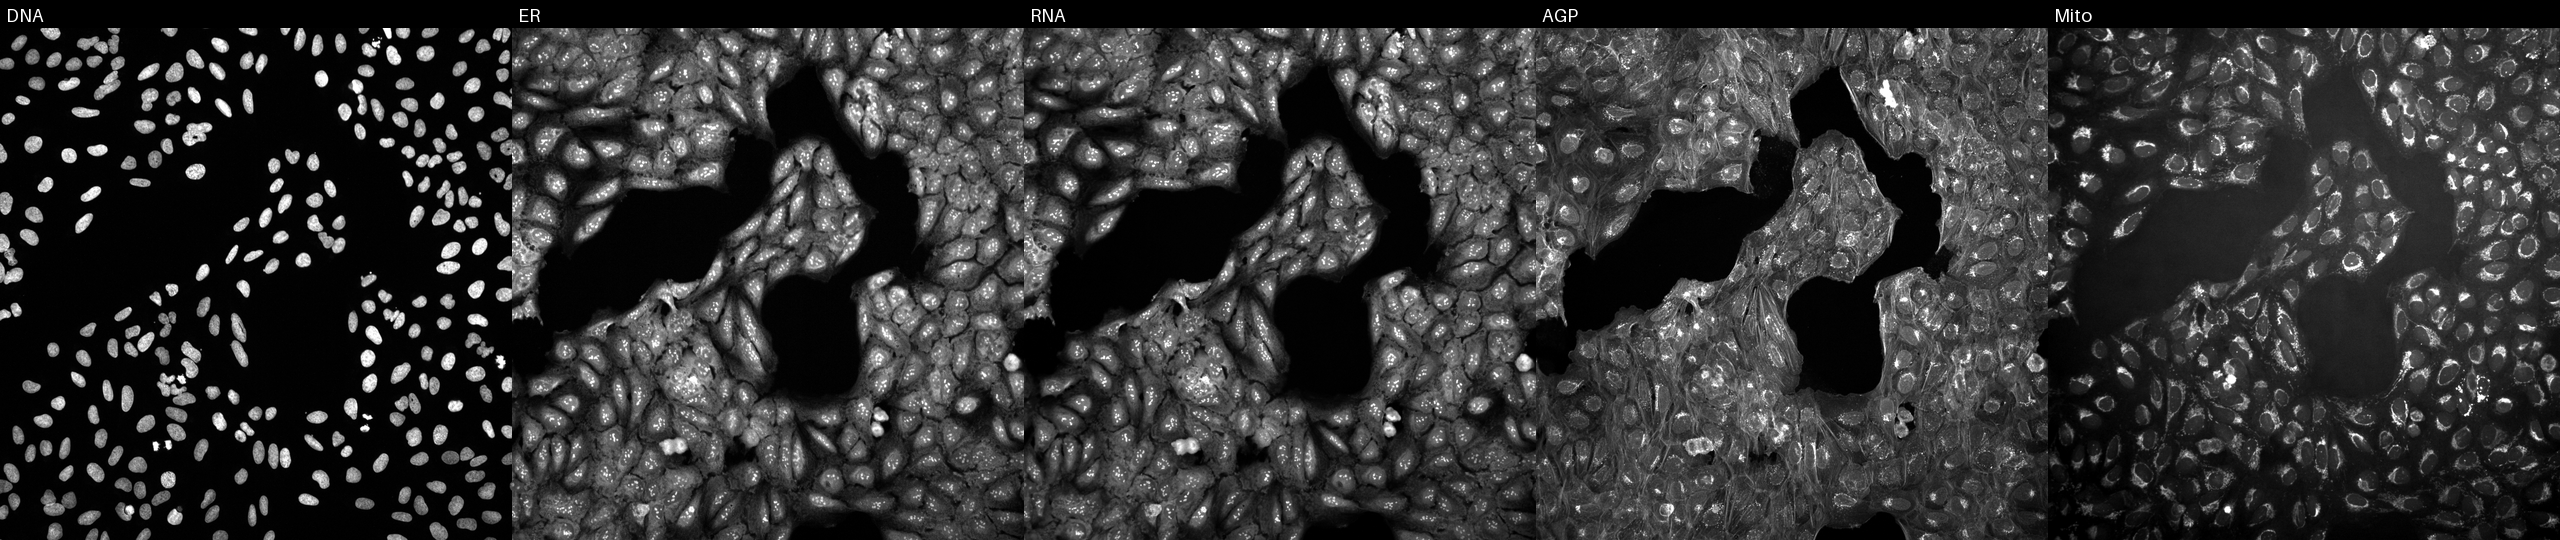
This image strip shows the five Cell Painting channels for a single field of U2OS cells perturbed with a small-molecule compound (InChIKey MCTLUBMAMMTBAW-UHFFFAOYSA-N) (JUMP id JCP2022_053298). Panels show, left to right, Hoechst 33342, concanavalin A, SYTO 14, phalloidin and WGA, MitoTracker.